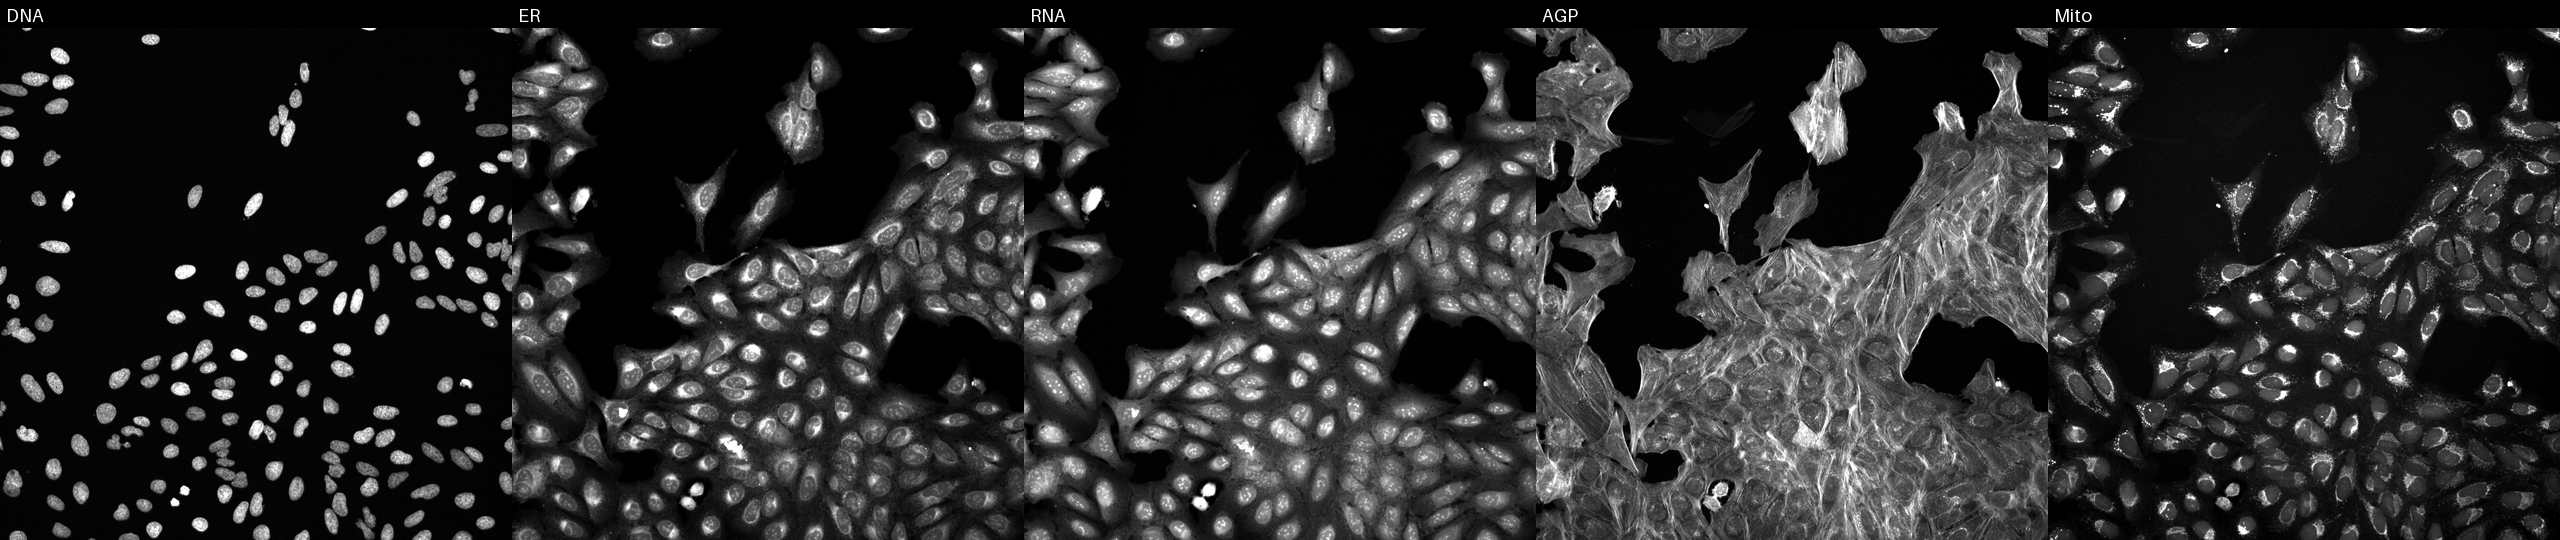
JUMP Cell Painting — TARGET2 plate. U2OS cells perturbed with a small-molecule compound (InChIKey KPYSYYIEGFHWSV-UHFFFAOYSA-N) [SMILES: NCC(CC(=O)O)c1ccc(Cl)cc1]. From left to right: DNA, ER, RNA, AGP, and Mito. Source 6, plate 110000293081, well G13.